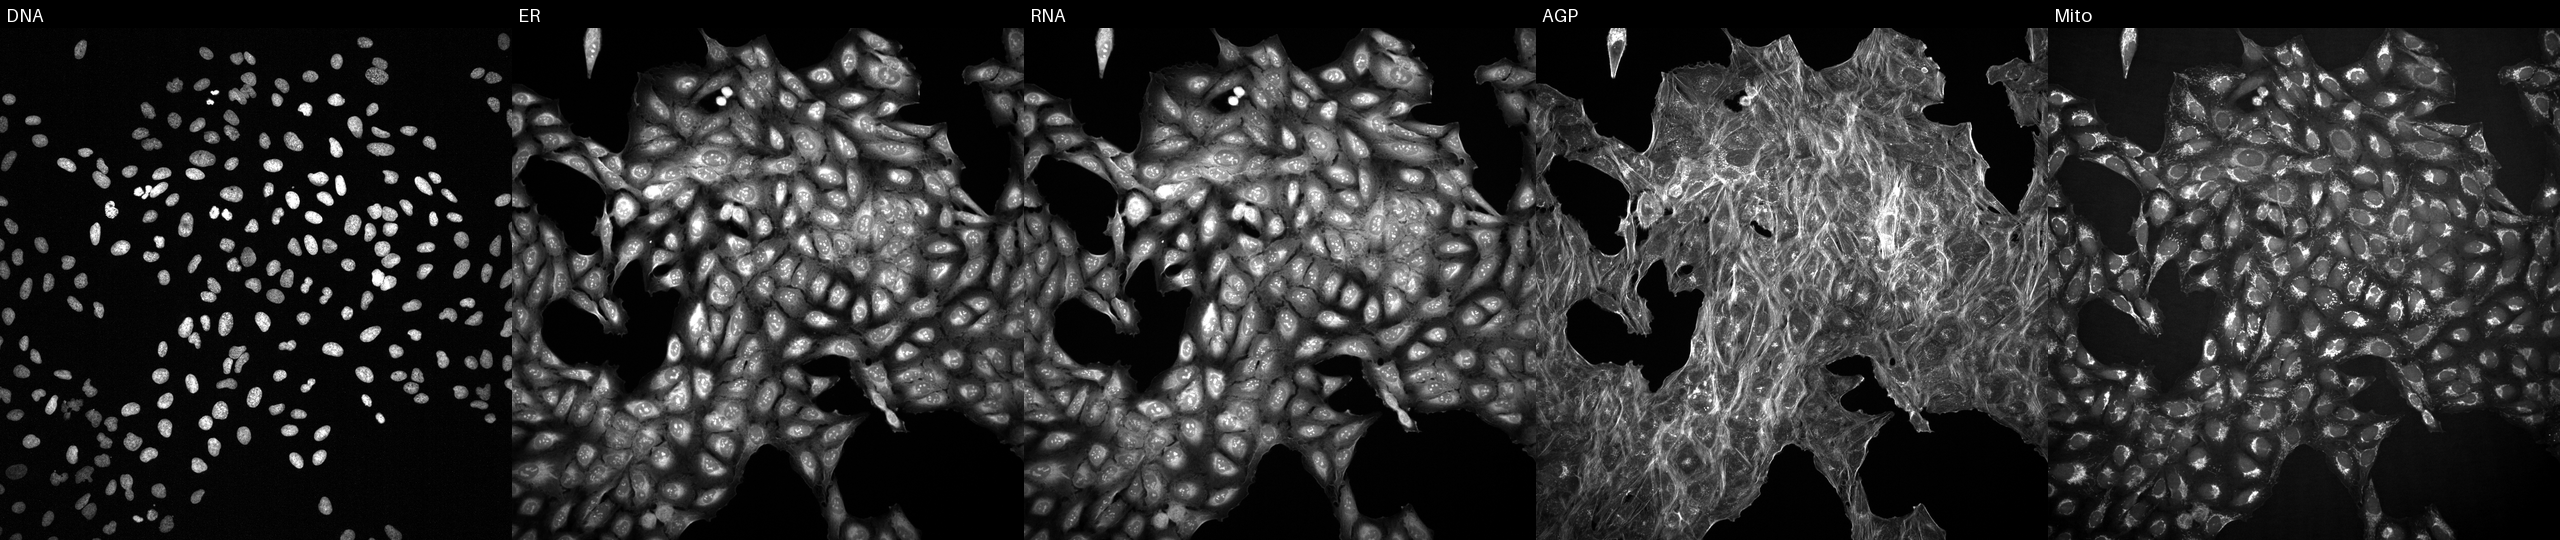
High-content fluorescence microscopy (Cell Painting). Cell line: U2OS. Perturbation: treated with DMSO vehicle only (negative control) (JUMP id JCP2022_033924). From left to right: DNA (nuclei); ER (endoplasmic reticulum); RNA (nucleoli and cytoplasmic RNA); AGP (actin cytoskeleton, Golgi, and plasma membrane); Mito (mitochondria). Source 2, plate 1053601756, well M23.